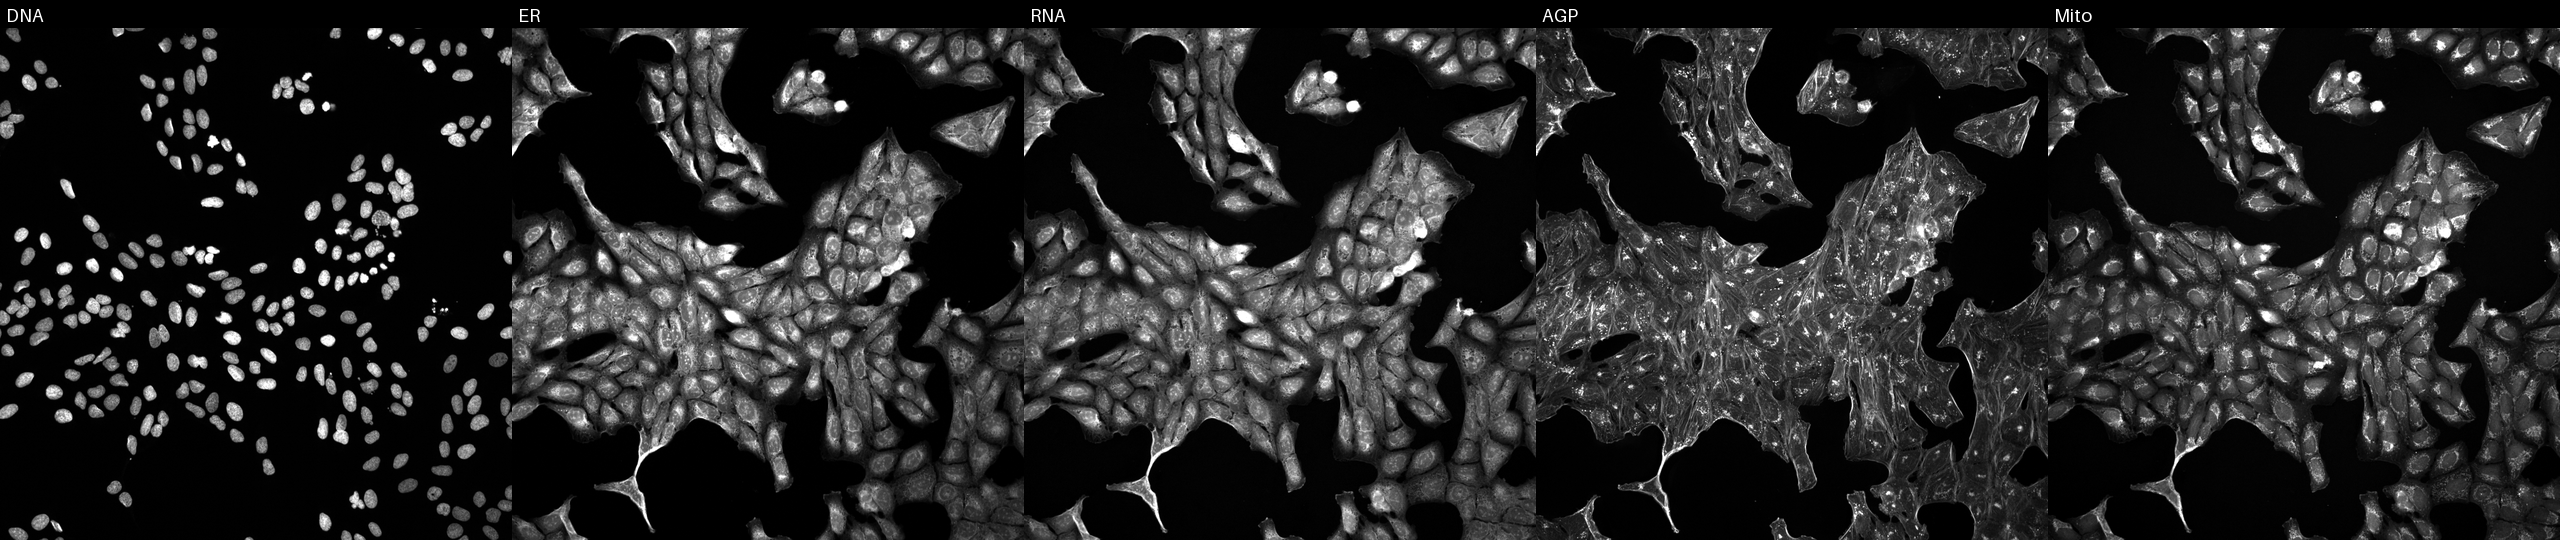
Five-channel Cell Painting image of U2OS cells perturbed with a small-molecule compound (InChIKey KJNNWYBAOPXVJY-UHFFFAOYSA-N). From left to right: DNA, ER, RNA, AGP, and Mito.